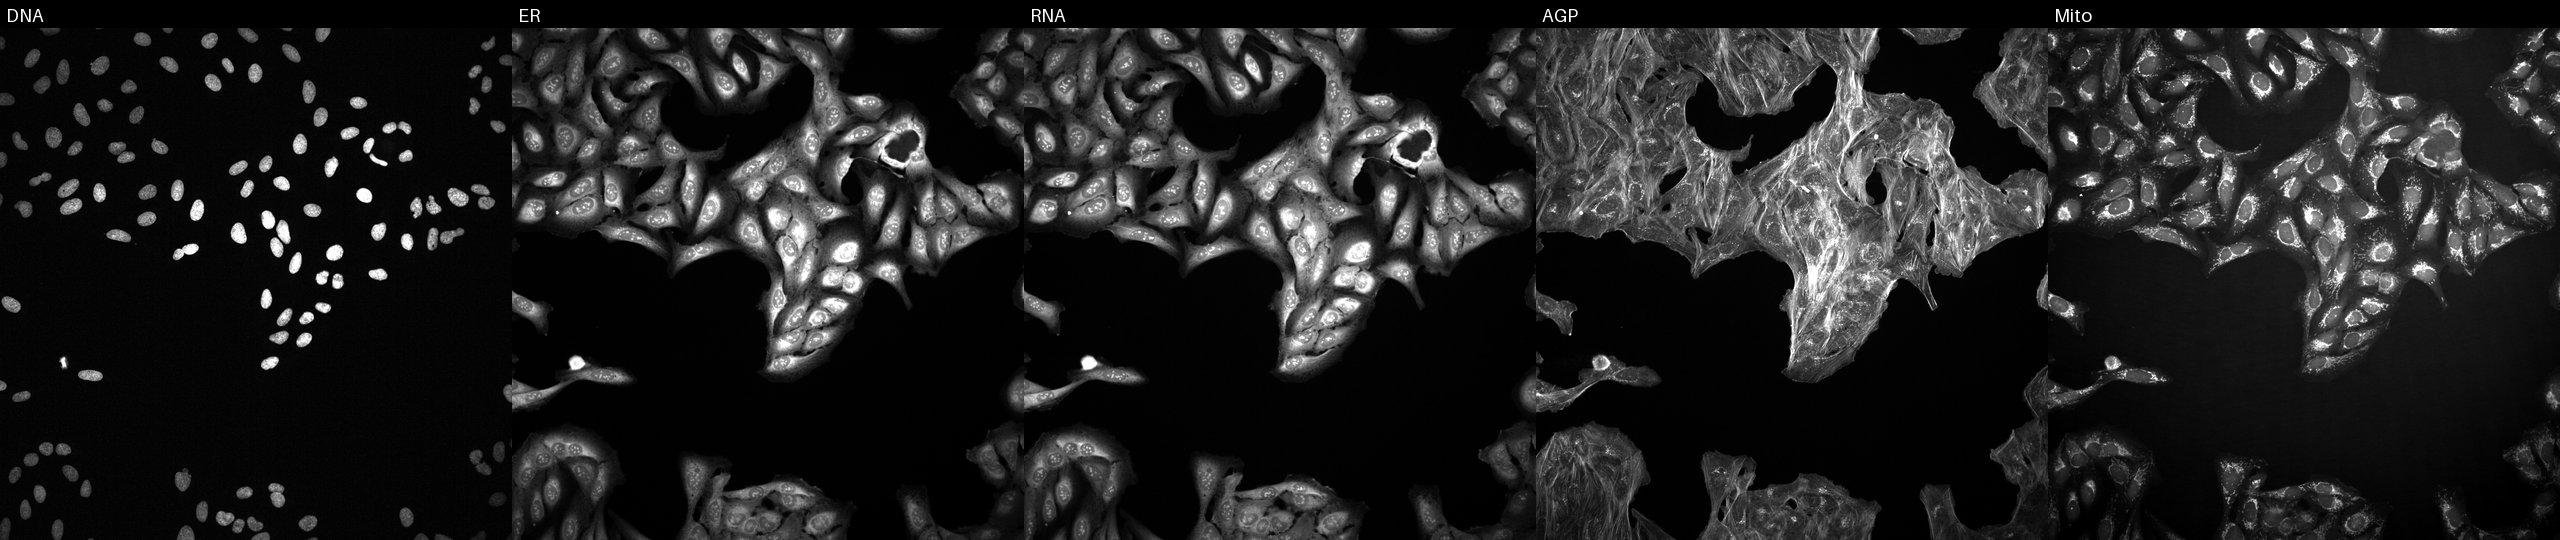
Five-channel Cell Painting image of U2OS cells treated with a small-molecule compound (InChIKey HBUBKKRHXORPQB-UHFFFAOYSA-N) [SMILES: N=c1[nH]c(F)nc2c1ncn2C1OC(CO)C(O)C1O] (JUMP id JCP2022_029186). Channels (left→right): Hoechst 33342, concanavalin A, SYTO 14, phalloidin and WGA, MitoTracker.